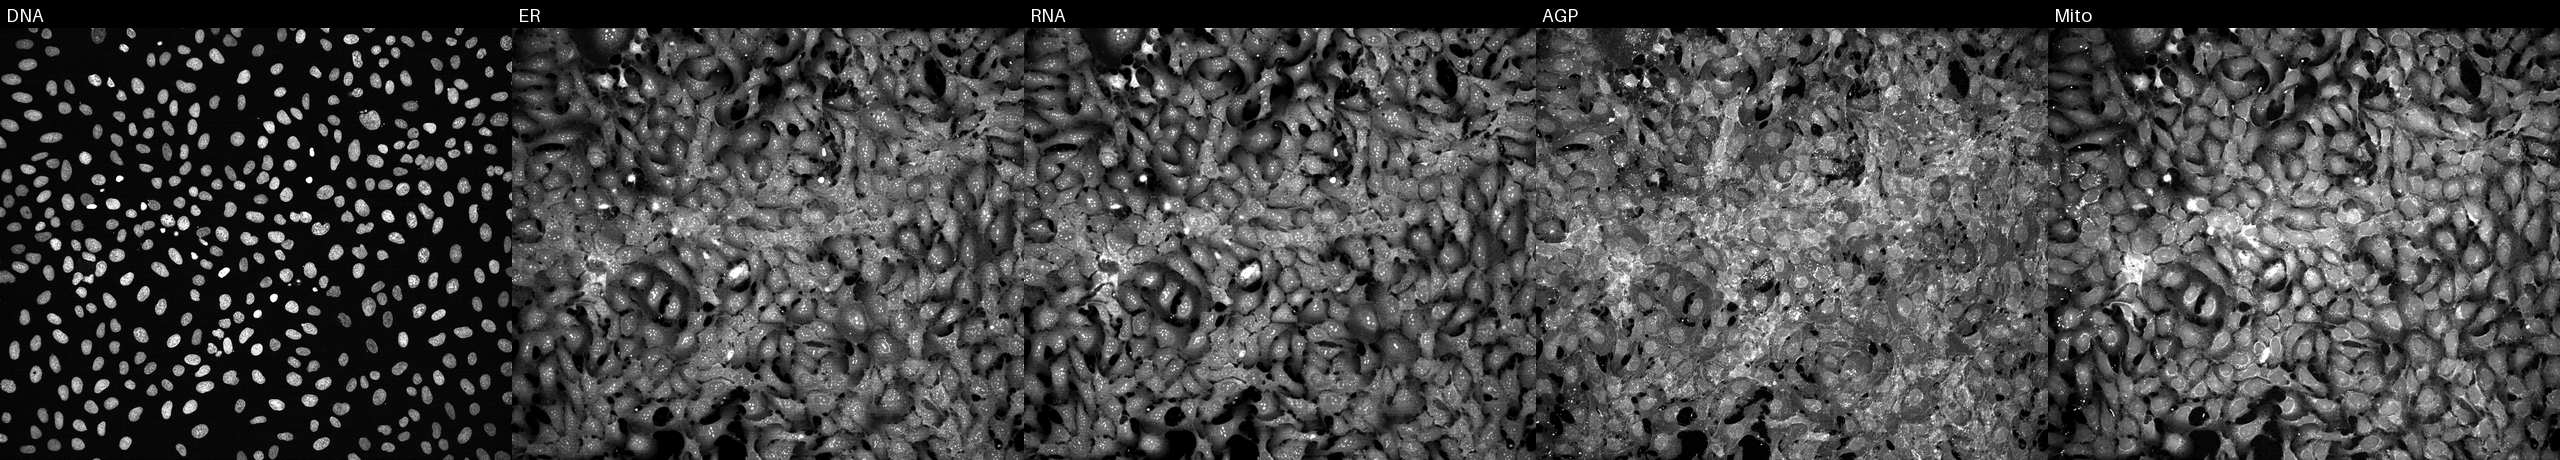
Panels show, left to right, Hoechst 33342, concanavalin A, SYTO 14, phalloidin and WGA, MitoTracker. U2OS osteosarcoma cells treated with FK-866 (positive-control compound) (JUMP id JCP2022_046054). Cell Painting assay, JUMP-CP dataset. Source 13, plate CP-CC9-R1-01, well D01.